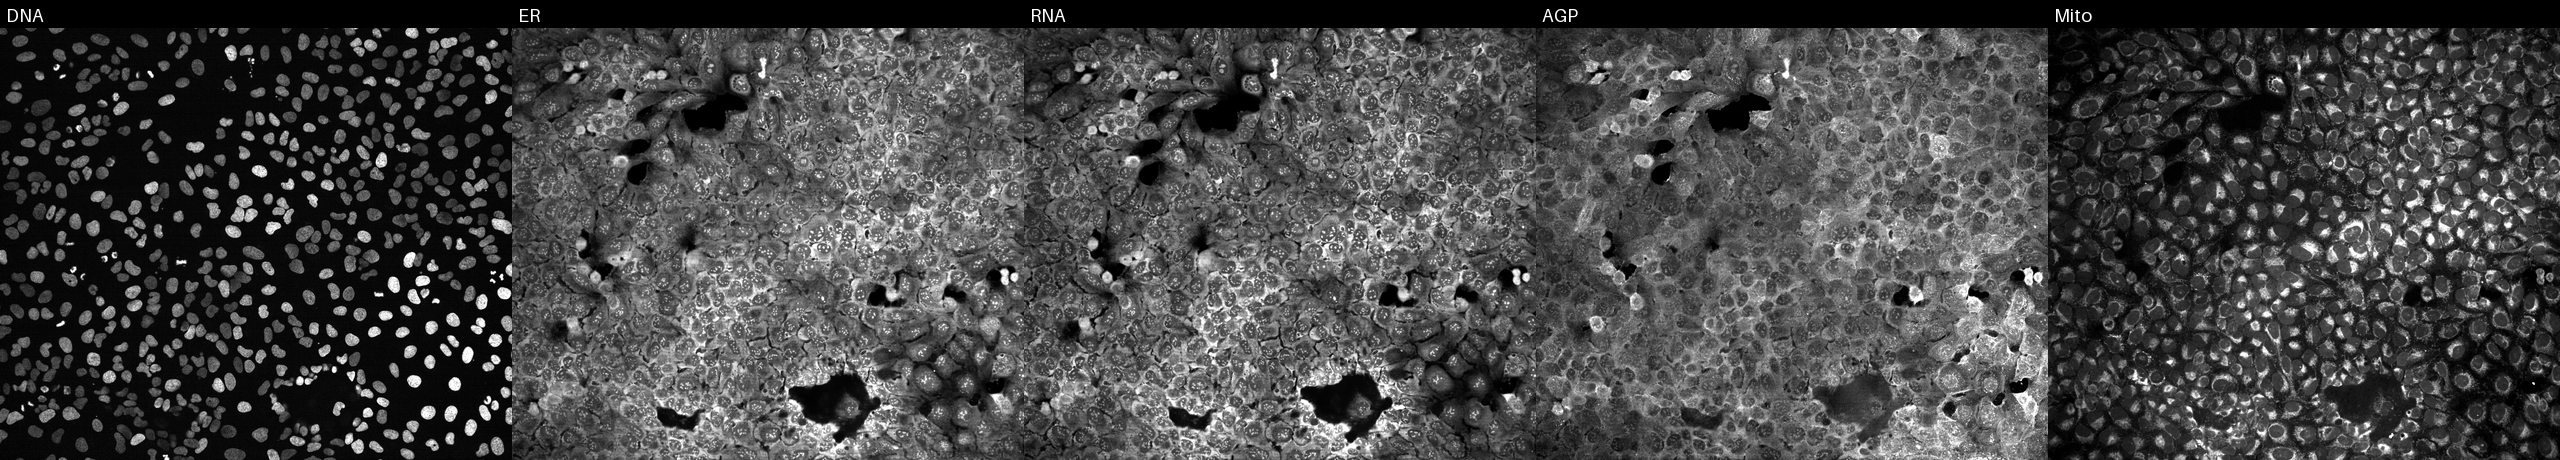
U2OS cells, Cell Painting assay, treated with aloxistatin (positive-control compound). The five panels, left to right, show Hoechst 33342, concanavalin A, SYTO 14, phalloidin and WGA, MitoTracker. Each panel is percentile-stretched 16-bit fluorescence.